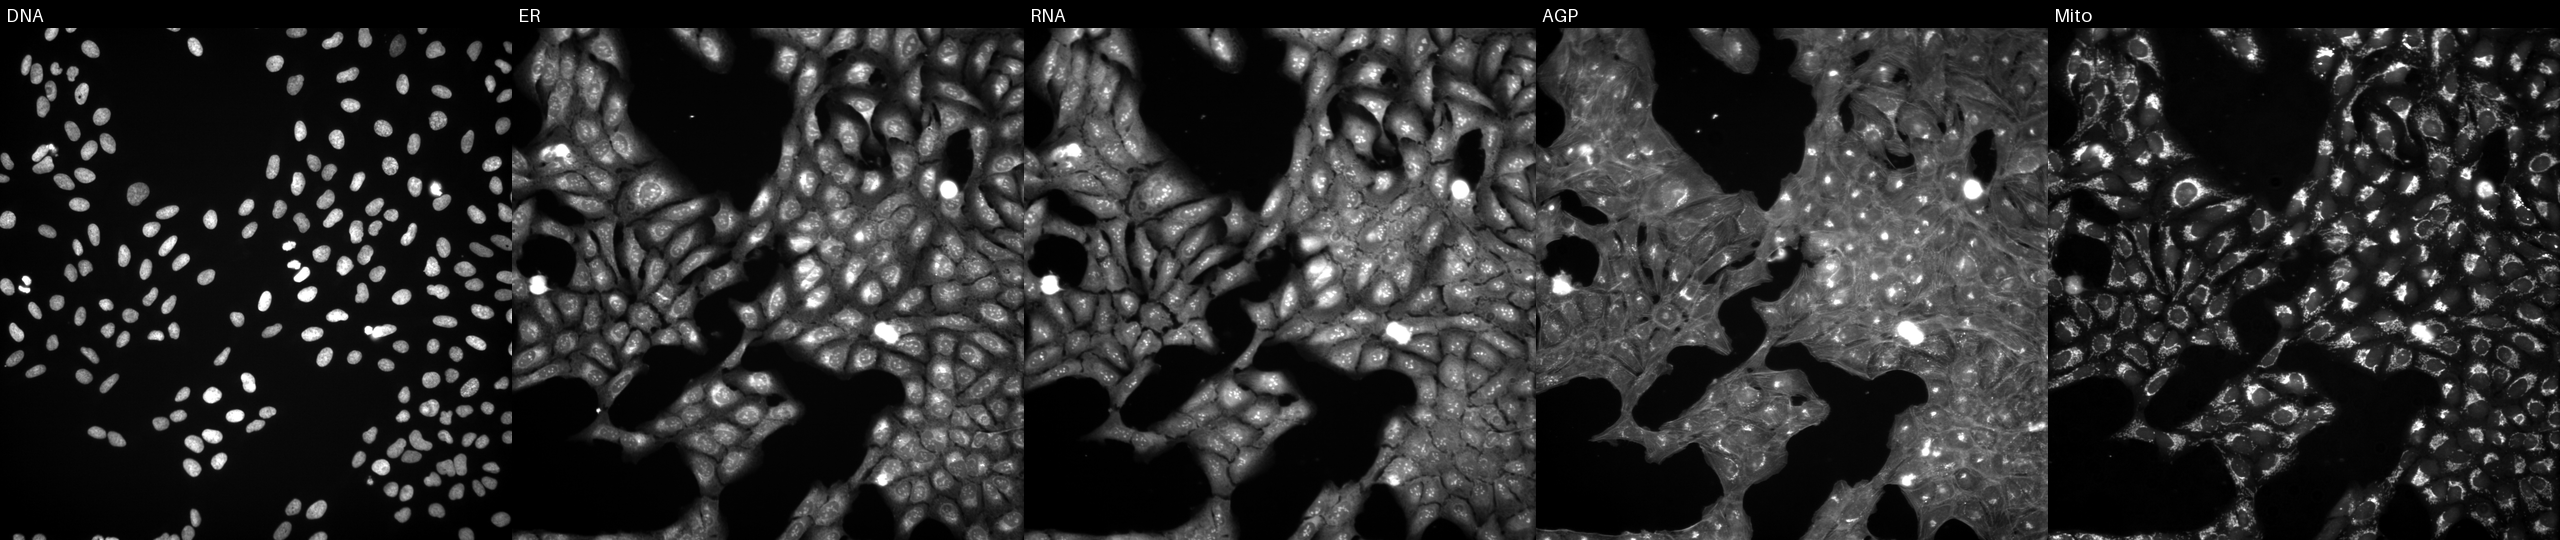
From left to right: DNA, ER, RNA, AGP, and Mito. U2OS osteosarcoma cells exposed to a small-molecule compound (InChIKey XKVWAXBQYOGZOG-UHFFFAOYSA-N). Cell Painting assay, JUMP-CP dataset.